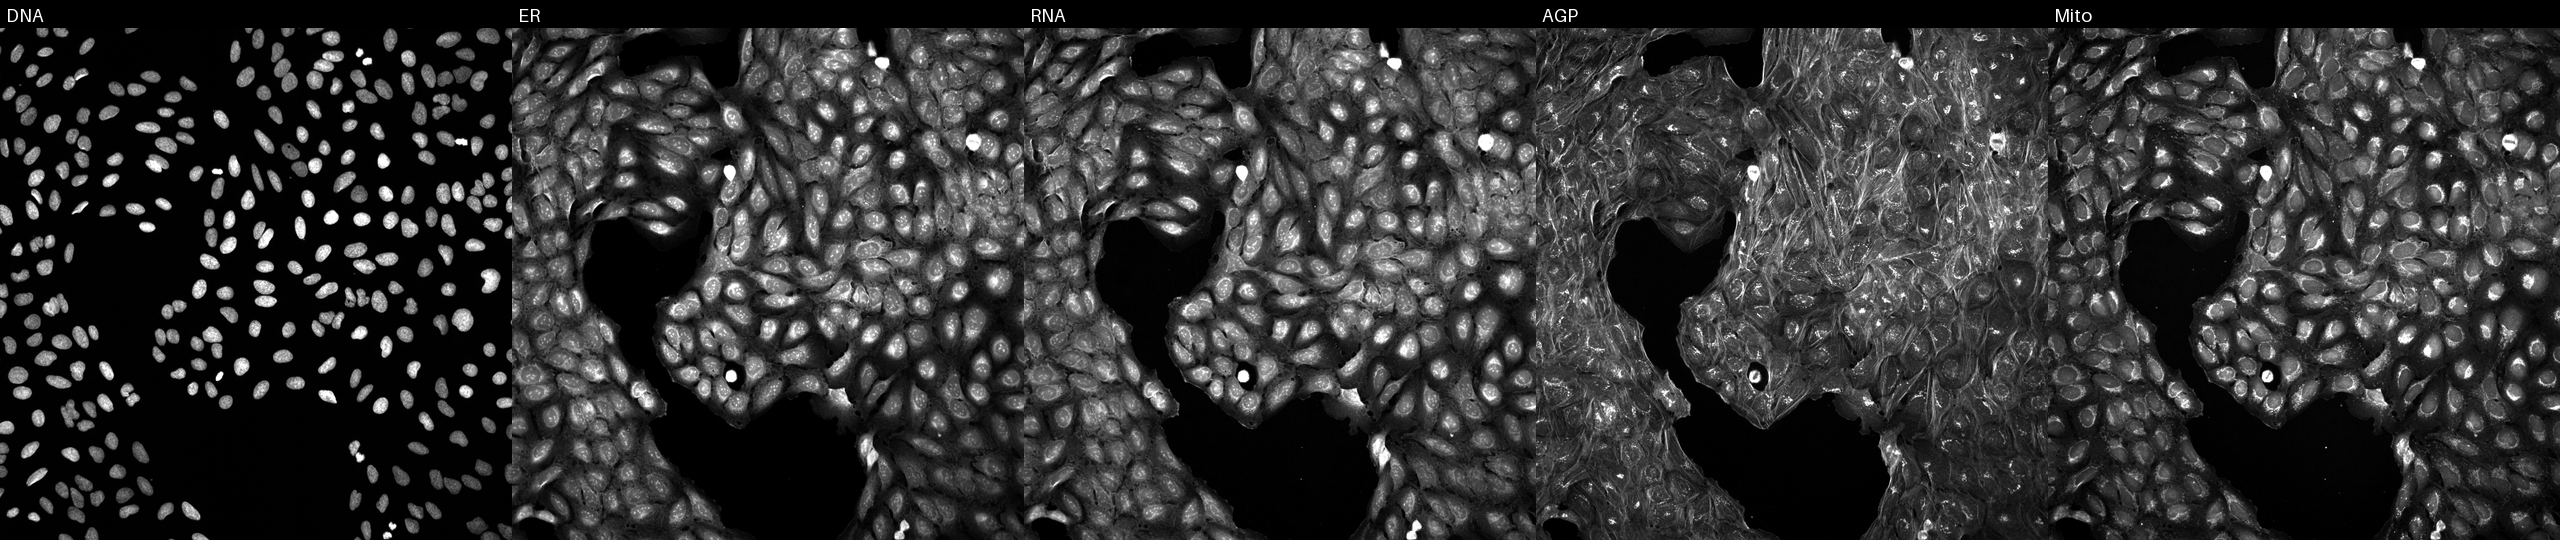
JUMP Cell Painting — COMPOUND plate. U2OS cells exposed to a small-molecule compound (InChIKey RYLILBGBPXXZDE-UHFFFAOYSA-N). Channels (left→right): Hoechst 33342, concanavalin A, SYTO 14, phalloidin and WGA, MitoTracker.